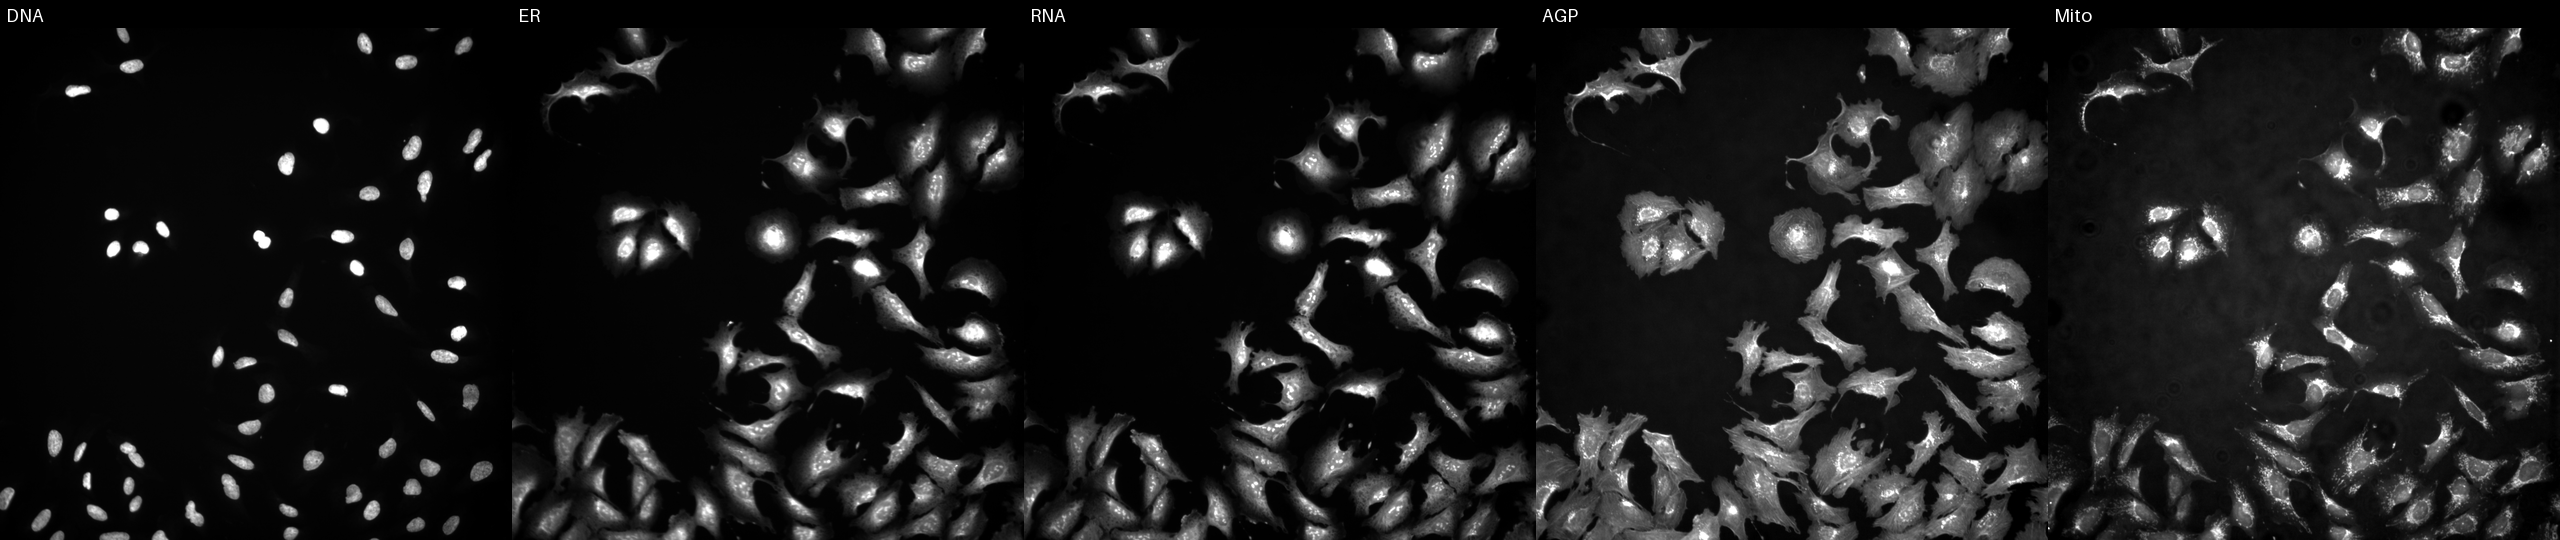
U2OS cells, Cell Painting assay, transduced with an ORF construct for PRKG2 (JUMP id JCP2022_913823). The five panels, left to right, show DNA (nuclei); ER (endoplasmic reticulum); RNA (nucleoli and cytoplasmic RNA); AGP (actin cytoskeleton, Golgi, and plasma membrane); Mito (mitochondria). Each panel is percentile-stretched 16-bit fluorescence. Source 4, plate BR00123945, well O05.